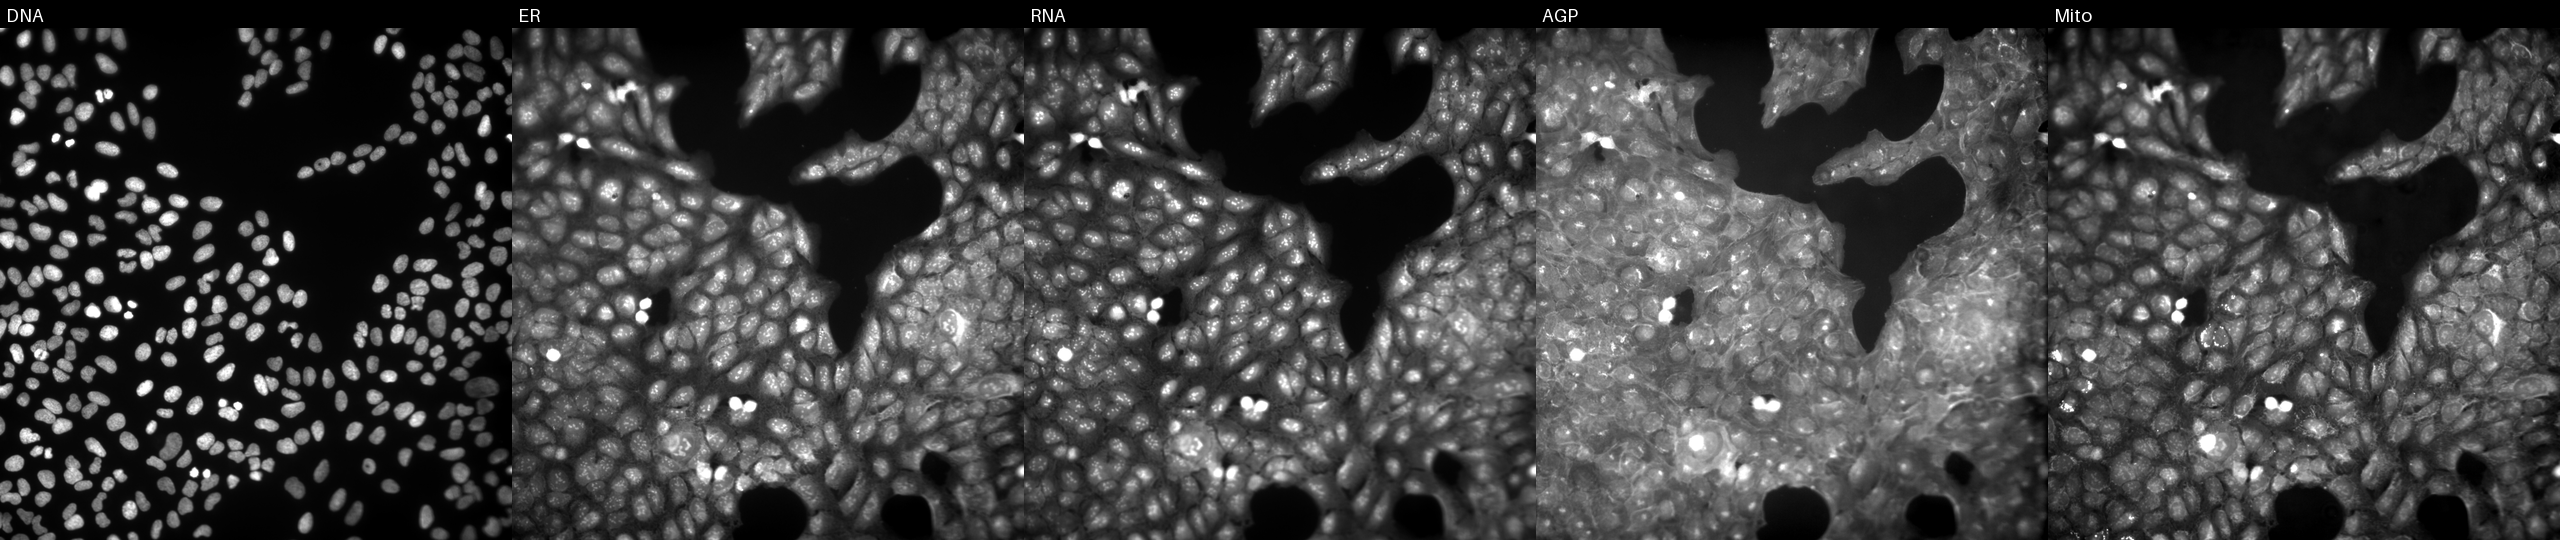
This image strip shows the five Cell Painting channels for a single field of U2OS cells exposed to a small-molecule compound (InChIKey GLBPBESZJQVPDJ-UHFFFAOYSA-N) (JUMP id JCP2022_026191). The five panels, left to right, show DNA (nuclei); ER (endoplasmic reticulum); RNA (nucleoli and cytoplasmic RNA); AGP (actin cytoskeleton, Golgi, and plasma membrane); Mito (mitochondria).